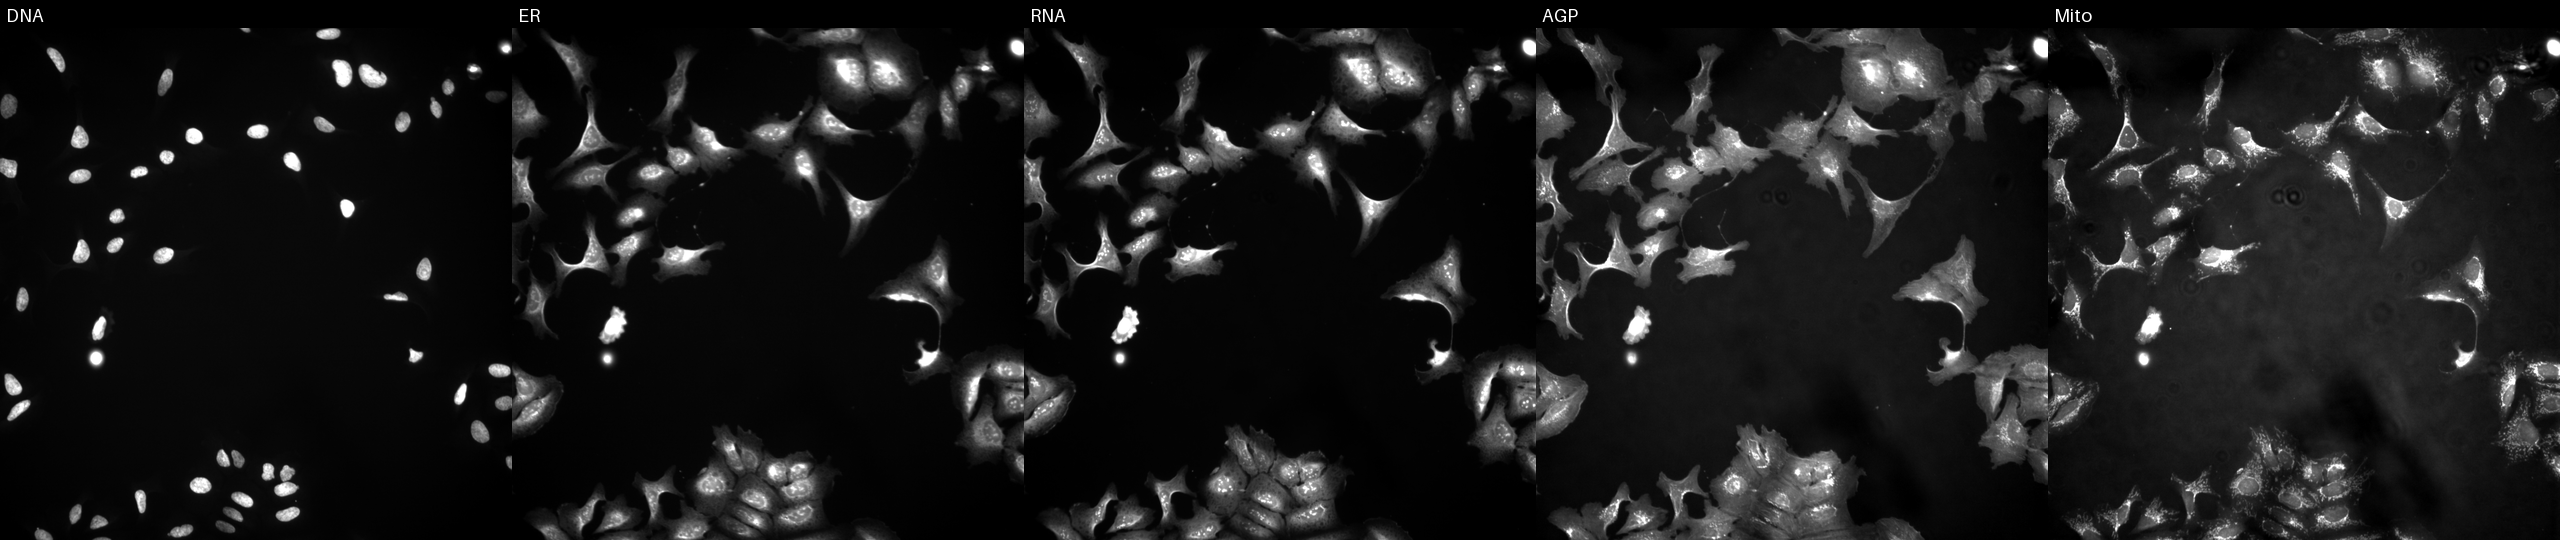
The five panels, left to right, show Hoechst 33342, concanavalin A, SYTO 14, phalloidin and WGA, MitoTracker. U2OS osteosarcoma cells overexpressing SPEF1 via ORF transduction. Cell Painting assay, JUMP-CP dataset. Source 4, plate BR00121543, well F12.